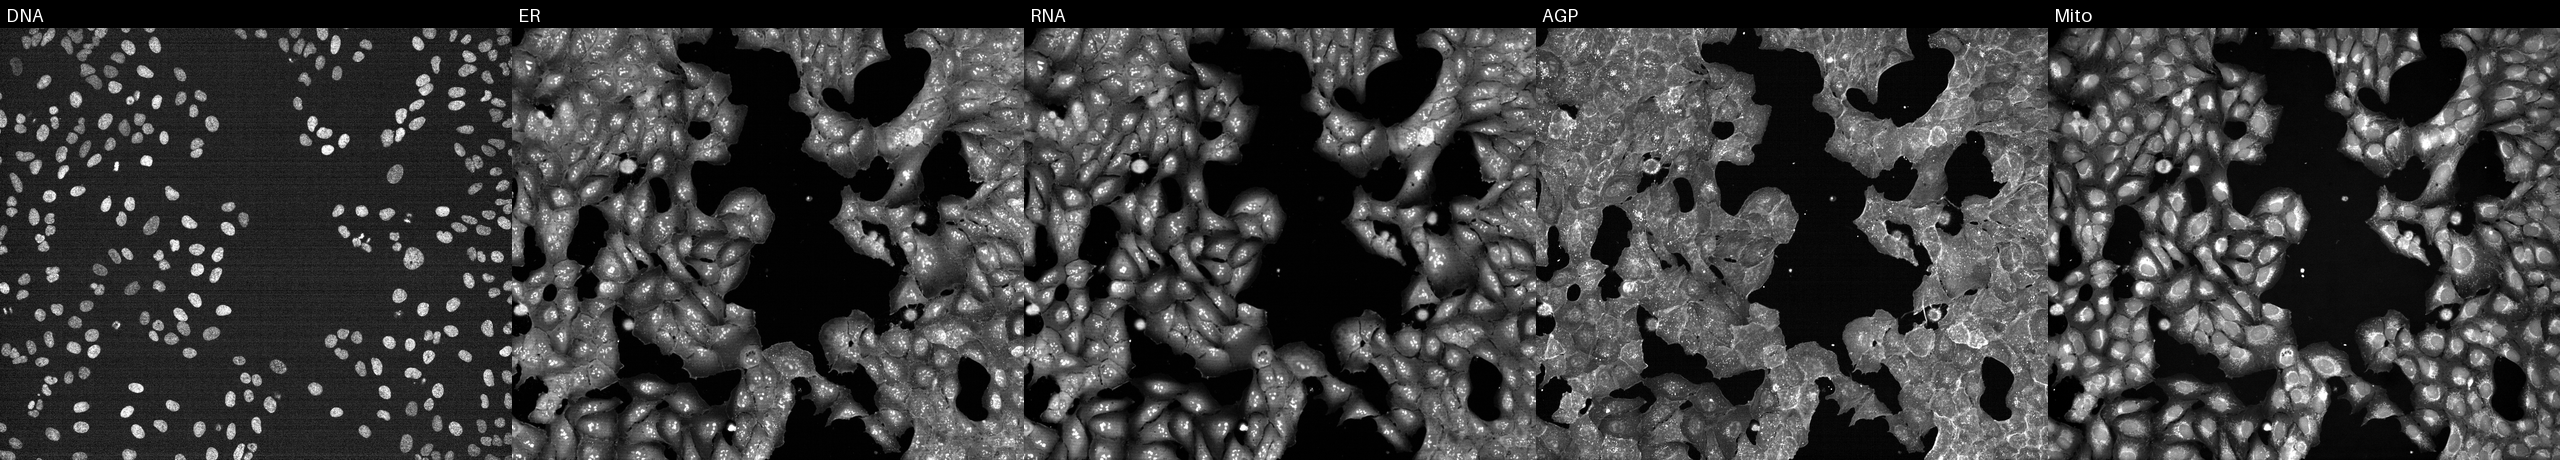
Five-channel Cell Painting image of U2OS cells perturbed with a small-molecule compound (InChIKey QUIIIYITNGOFEI-UHFFFAOYSA-N) [SMILES: Cc1ccc(-n2sc(=O)n(Cc3ccc(F)cc3)c2=O)cc1] (JUMP id JCP2022_075930). The five panels, left to right, show DNA (nuclei); ER (endoplasmic reticulum); RNA (nucleoli and cytoplasmic RNA); AGP (actin cytoskeleton, Golgi, and plasma membrane); Mito (mitochondria). Source 7, plate CP1-SC1-25, well C12.